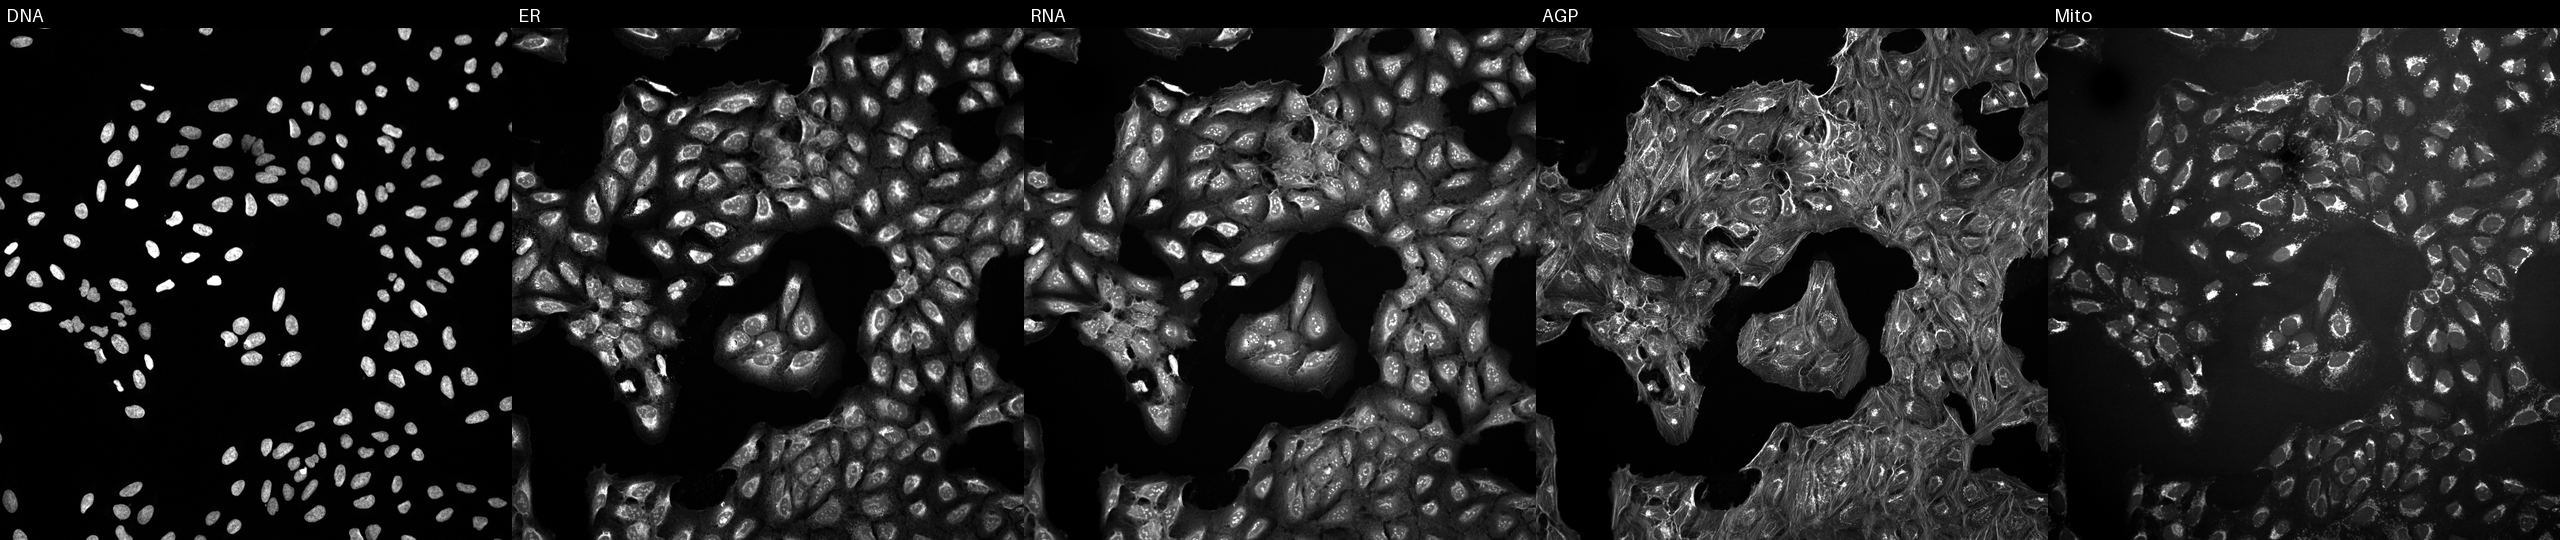
Panels show, left to right, Hoechst 33342, concanavalin A, SYTO 14, phalloidin and WGA, MitoTracker. U2OS osteosarcoma cells in an empty control well (no perturbation). Cell Painting assay, JUMP-CP dataset.